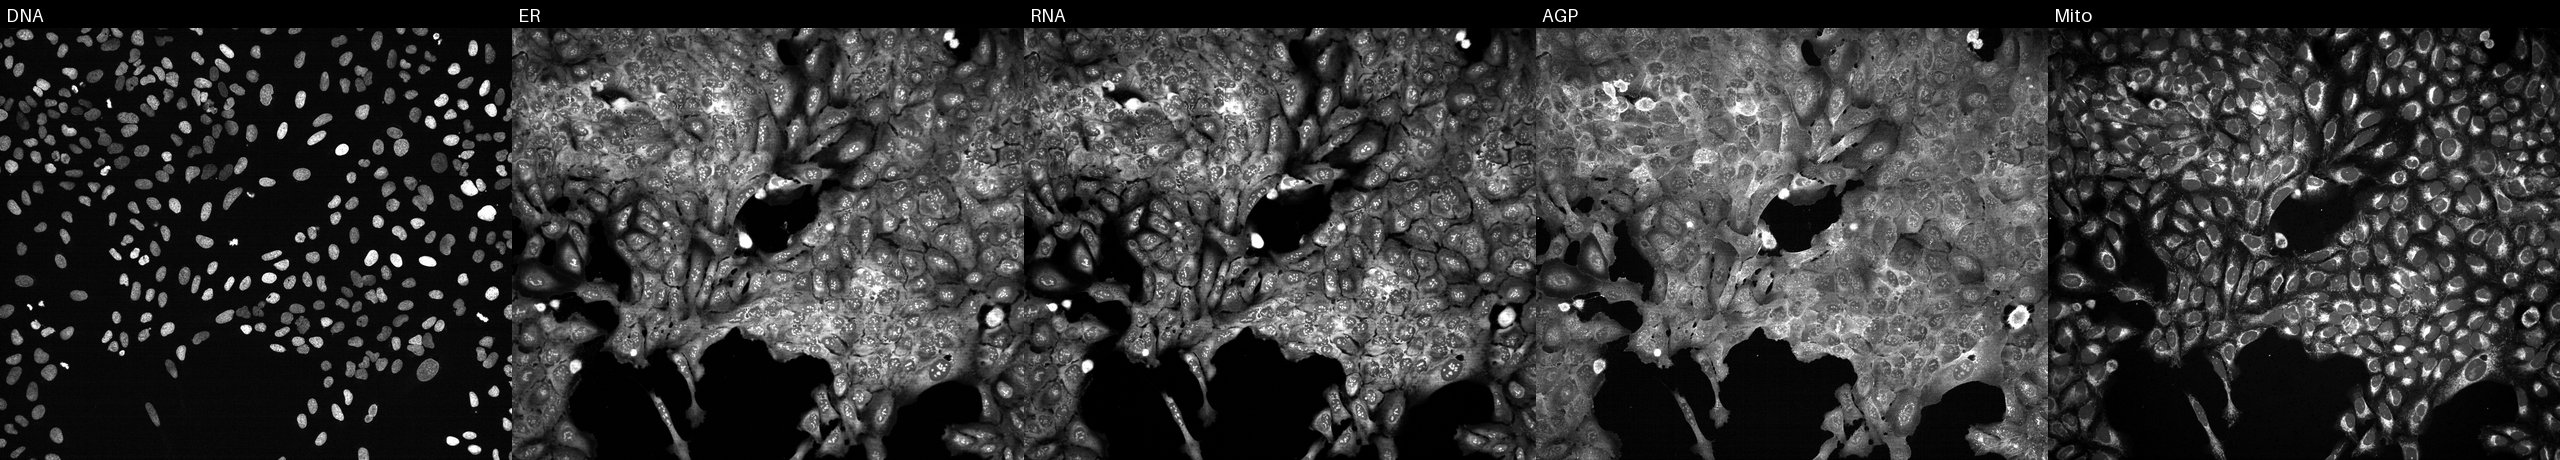
Panels show, left to right, DNA, ER, RNA, AGP, and Mito. U2OS osteosarcoma cells following CRISPR knockout of ALDH1L2 (JUMP id JCP2022_800387). Cell Painting assay, JUMP-CP dataset.